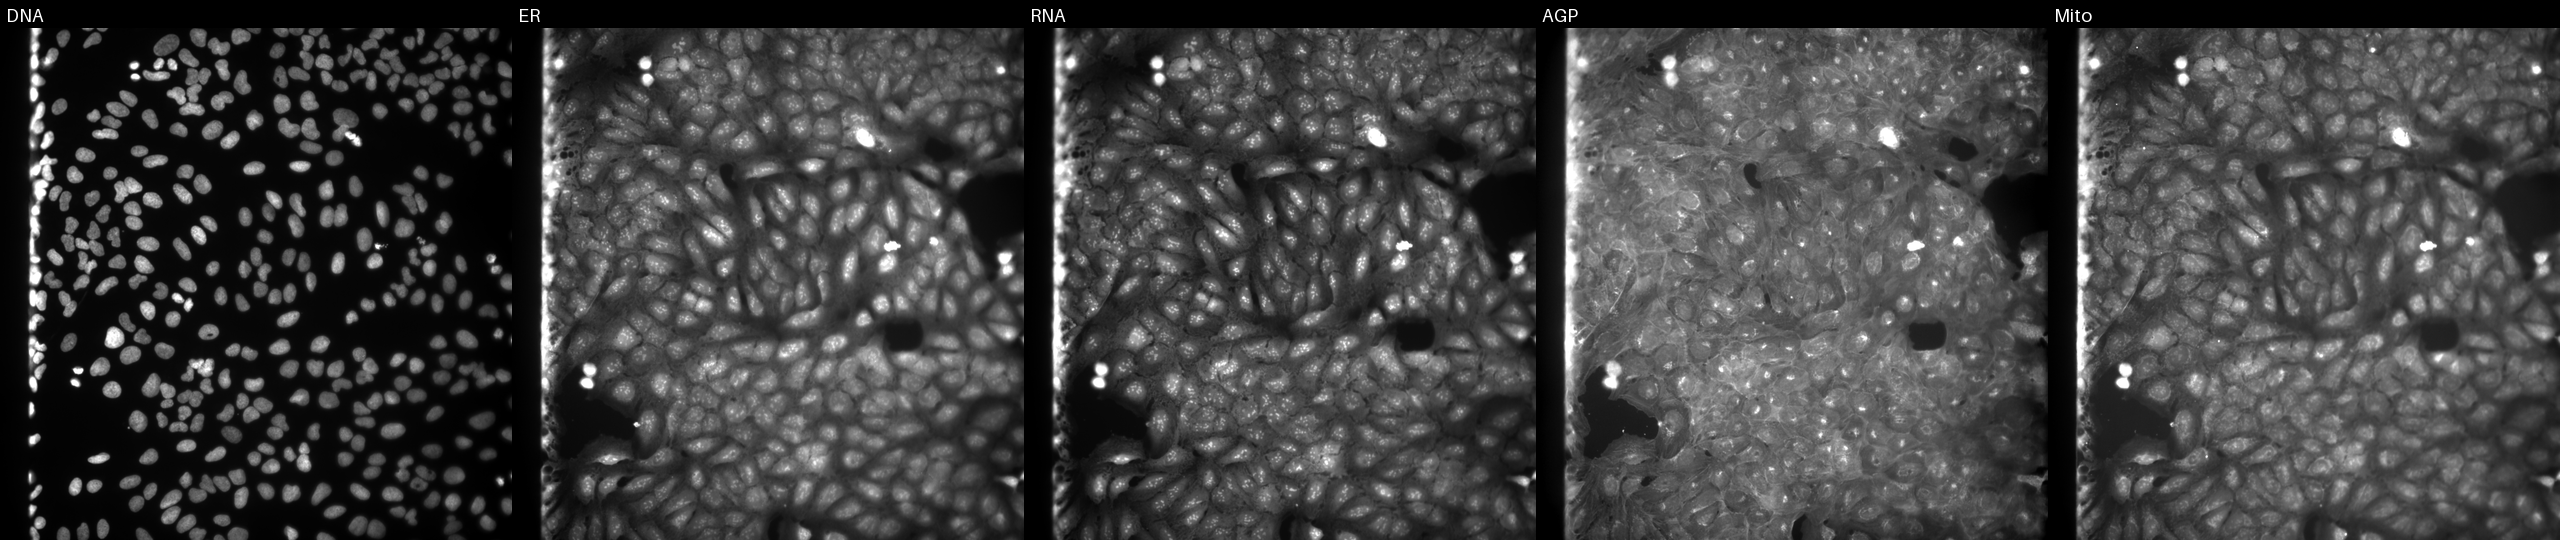
High-content fluorescence microscopy (Cell Painting). Cell line: U2OS. Perturbation: exposed to a small-molecule compound (InChIKey PVIIYFUOMFGXMO-UHFFFAOYSA-N) (JUMP id JCP2022_071187). The five panels, left to right, show DNA (nuclei); ER (endoplasmic reticulum); RNA (nucleoli and cytoplasmic RNA); AGP (actin cytoskeleton, Golgi, and plasma membrane); Mito (mitochondria).